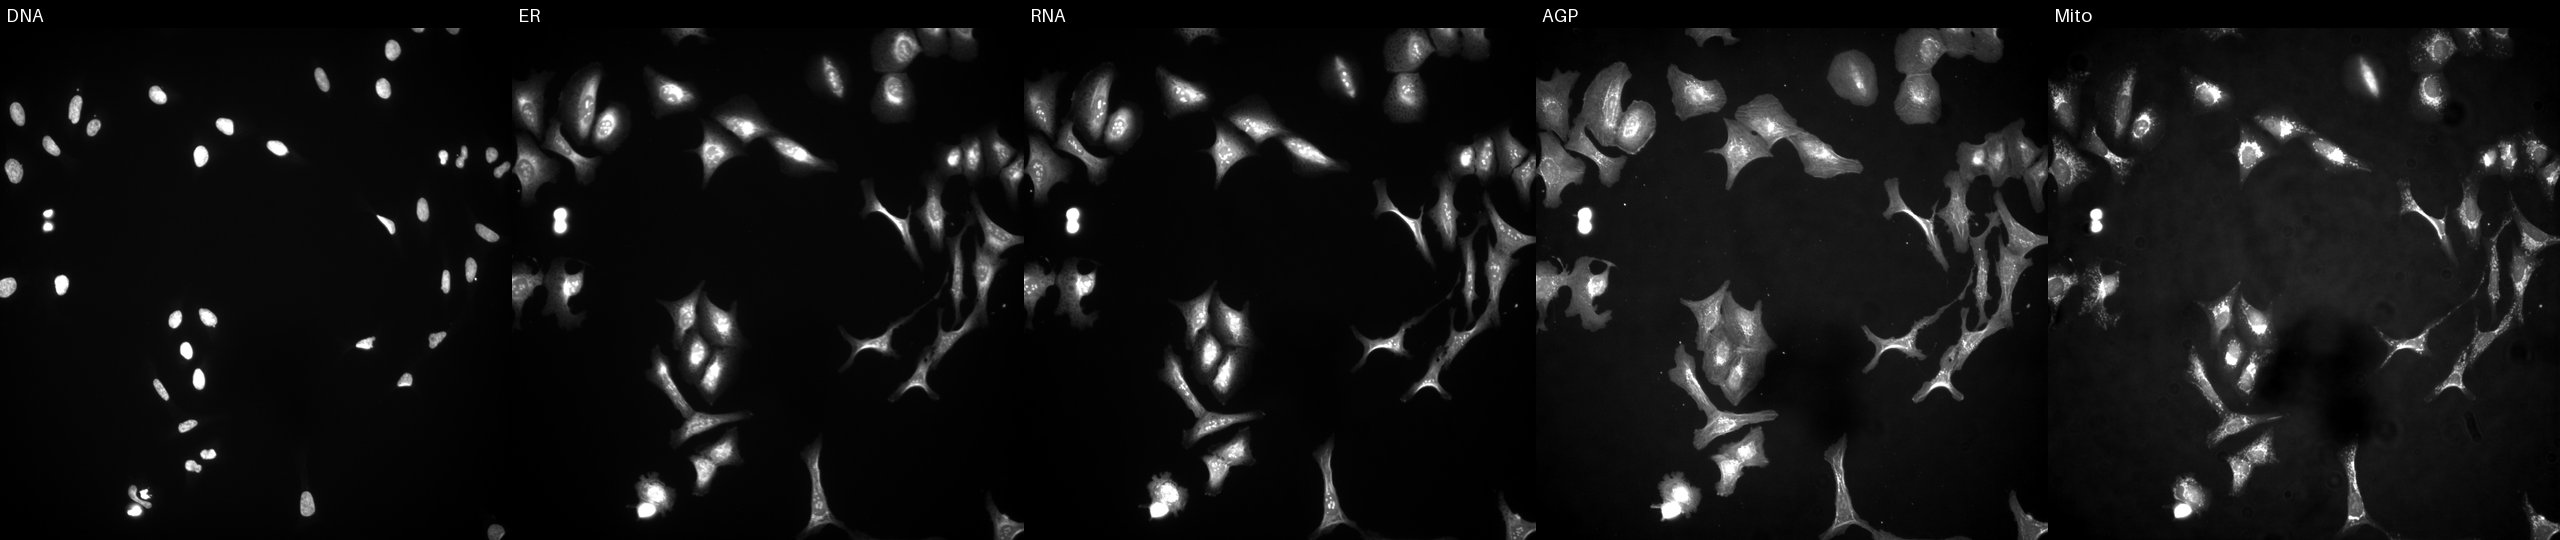
Panels show, left to right, Hoechst 33342, concanavalin A, SYTO 14, phalloidin and WGA, MitoTracker. U2OS osteosarcoma cells overexpressing OTUD3 via ORF transduction (JUMP id JCP2022_910911). Cell Painting assay, JUMP-CP dataset.